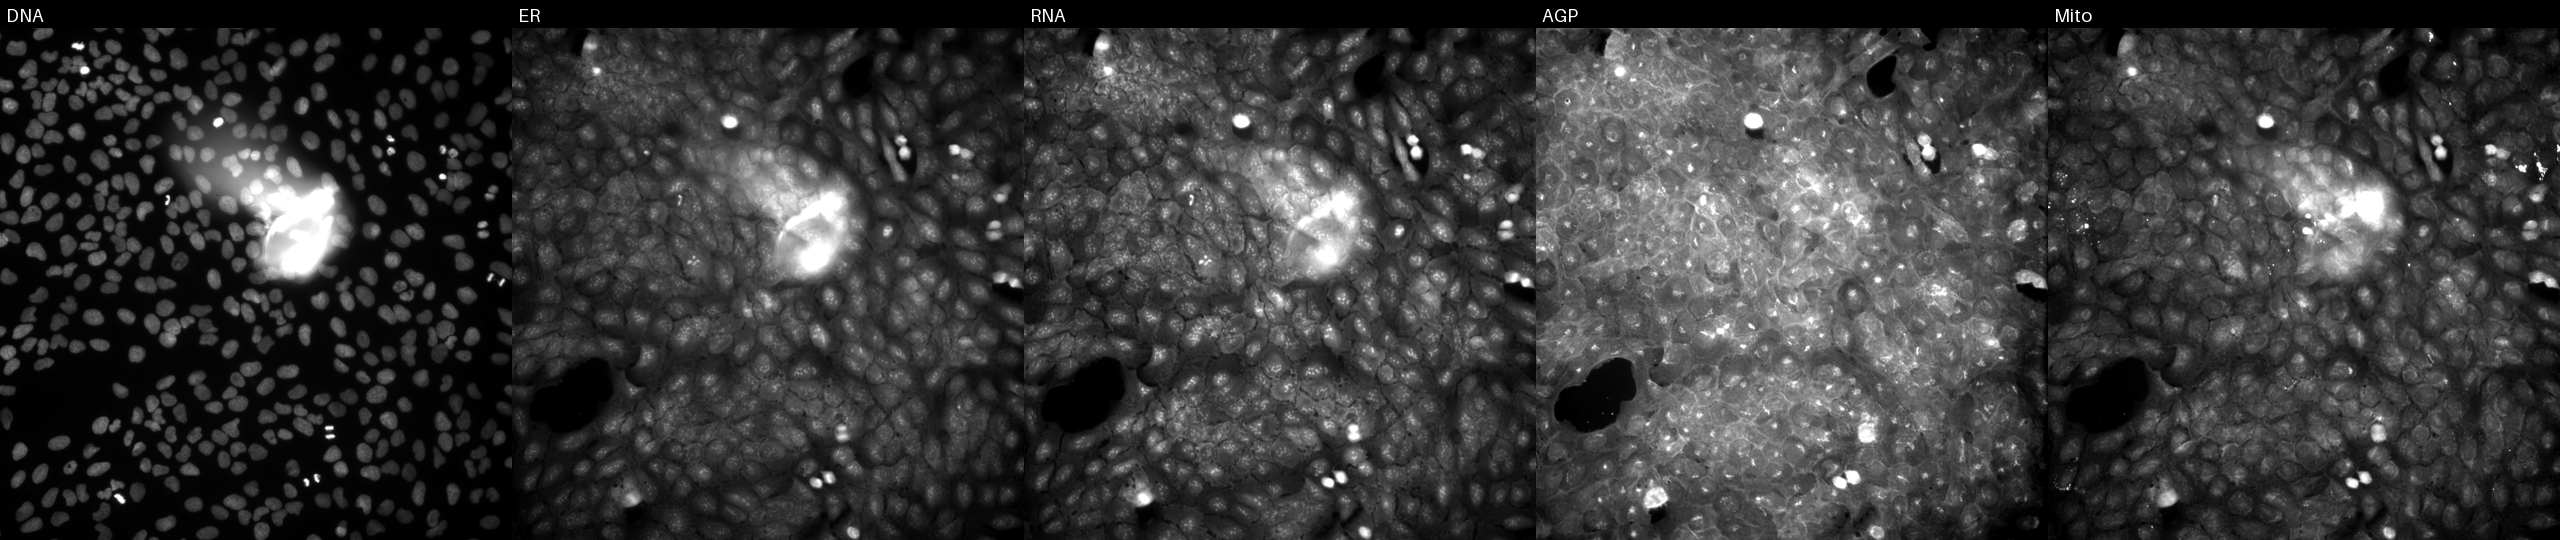
This image strip shows the five Cell Painting channels for a single field of U2OS cells exposed to a small-molecule compound (InChIKey HNLZCIQAOLGEPC-UHFFFAOYSA-N). From left to right: Hoechst 33342, concanavalin A, SYTO 14, phalloidin and WGA, MitoTracker. Source 9, plate GR00003381, well Q27.